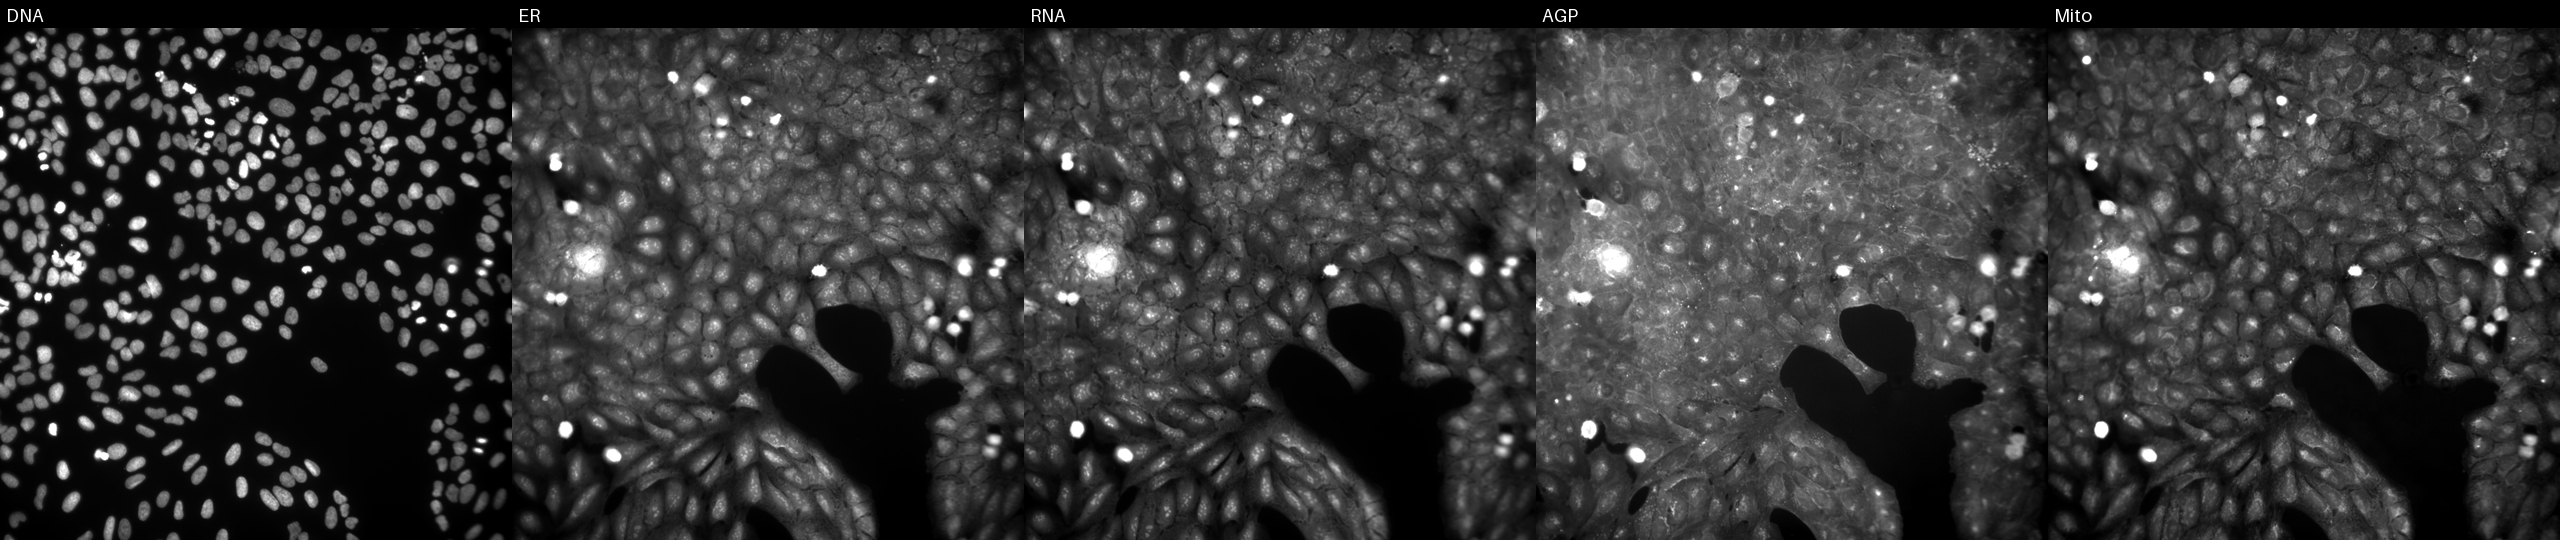
U2OS cells, Cell Painting assay, treated with a small-molecule compound (JUMP id JCP2022_015667). The five panels, left to right, show DNA (nuclei); ER (endoplasmic reticulum); RNA (nucleoli and cytoplasmic RNA); AGP (actin cytoskeleton, Golgi, and plasma membrane); Mito (mitochondria). Each panel is percentile-stretched 16-bit fluorescence.